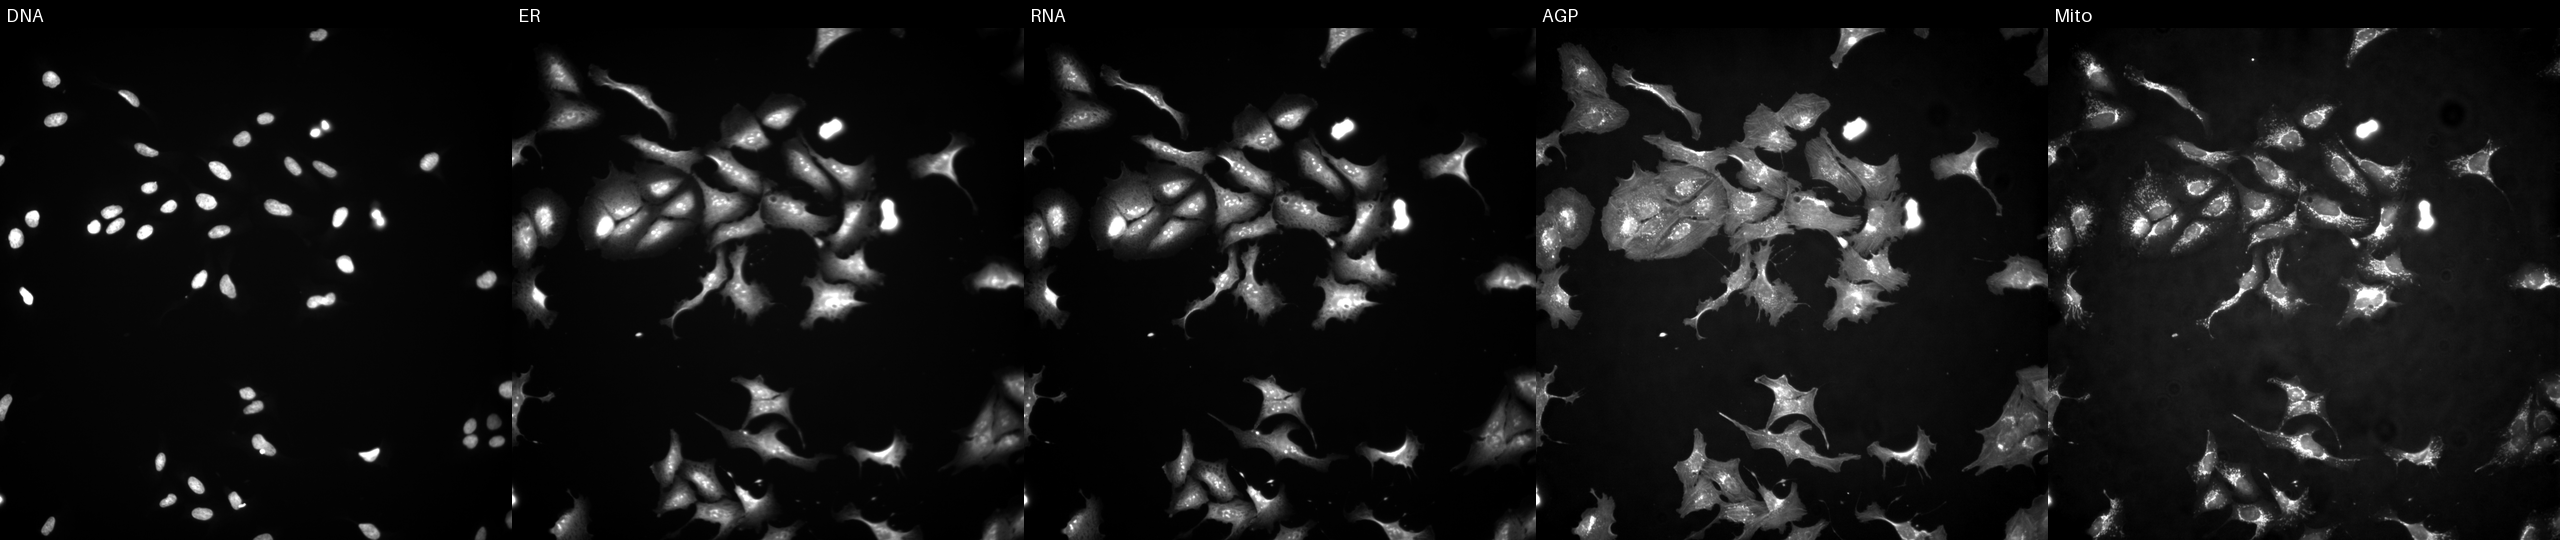
U2OS cells, Cell Painting assay, transduced with an ORF construct for RUVBL2. Panels show, left to right, Hoechst 33342, concanavalin A, SYTO 14, phalloidin and WGA, MitoTracker. Each panel is percentile-stretched 16-bit fluorescence.